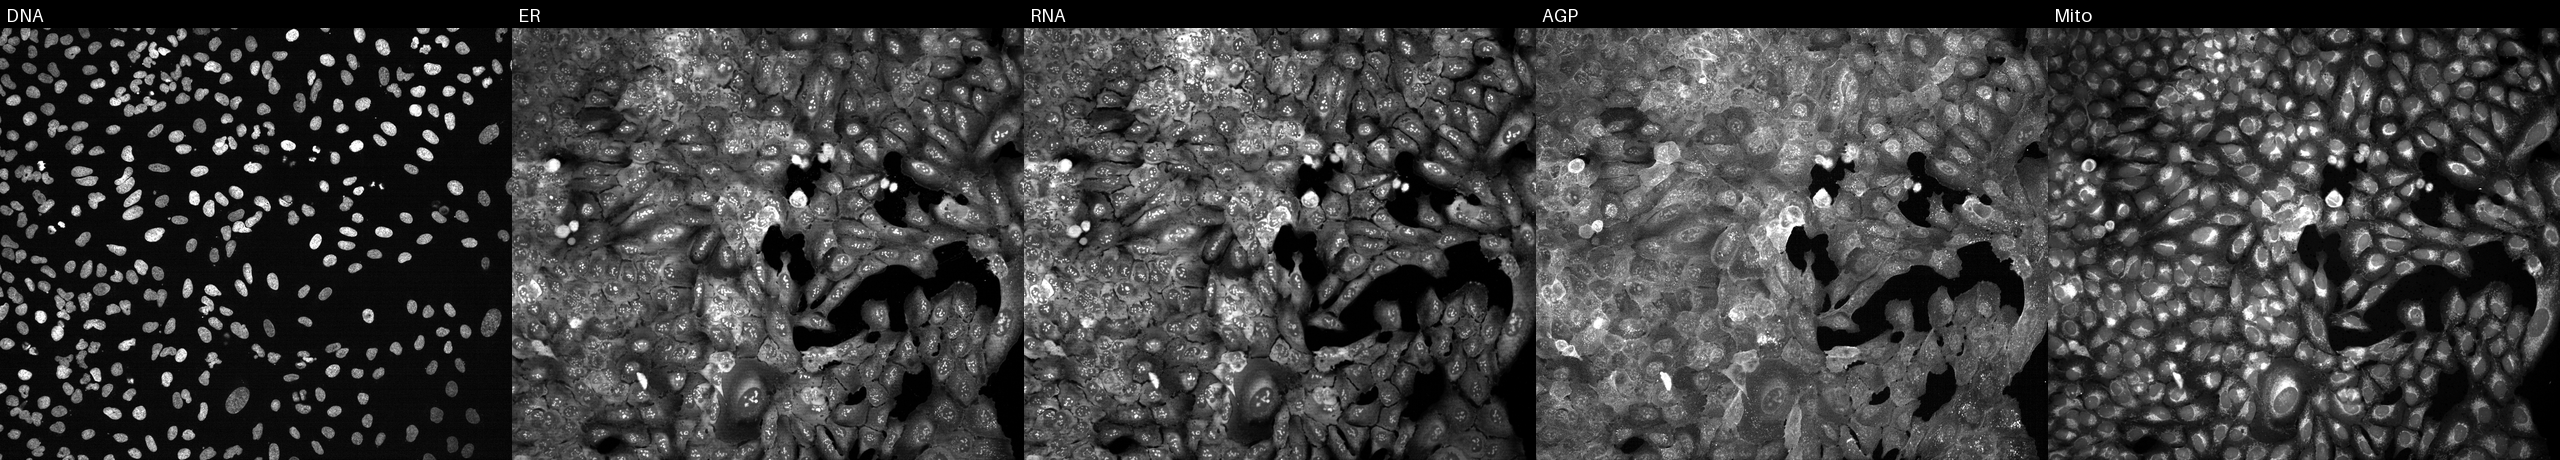
JUMP Cell Painting — CRISPR plate. U2OS cells following CRISPR knockout of VLDLR. Panels show, left to right, DNA (nuclei); ER (endoplasmic reticulum); RNA (nucleoli and cytoplasmic RNA); AGP (actin cytoskeleton, Golgi, and plasma membrane); Mito (mitochondria). Source 13, plate CP-CC9-R5-01, well O15.